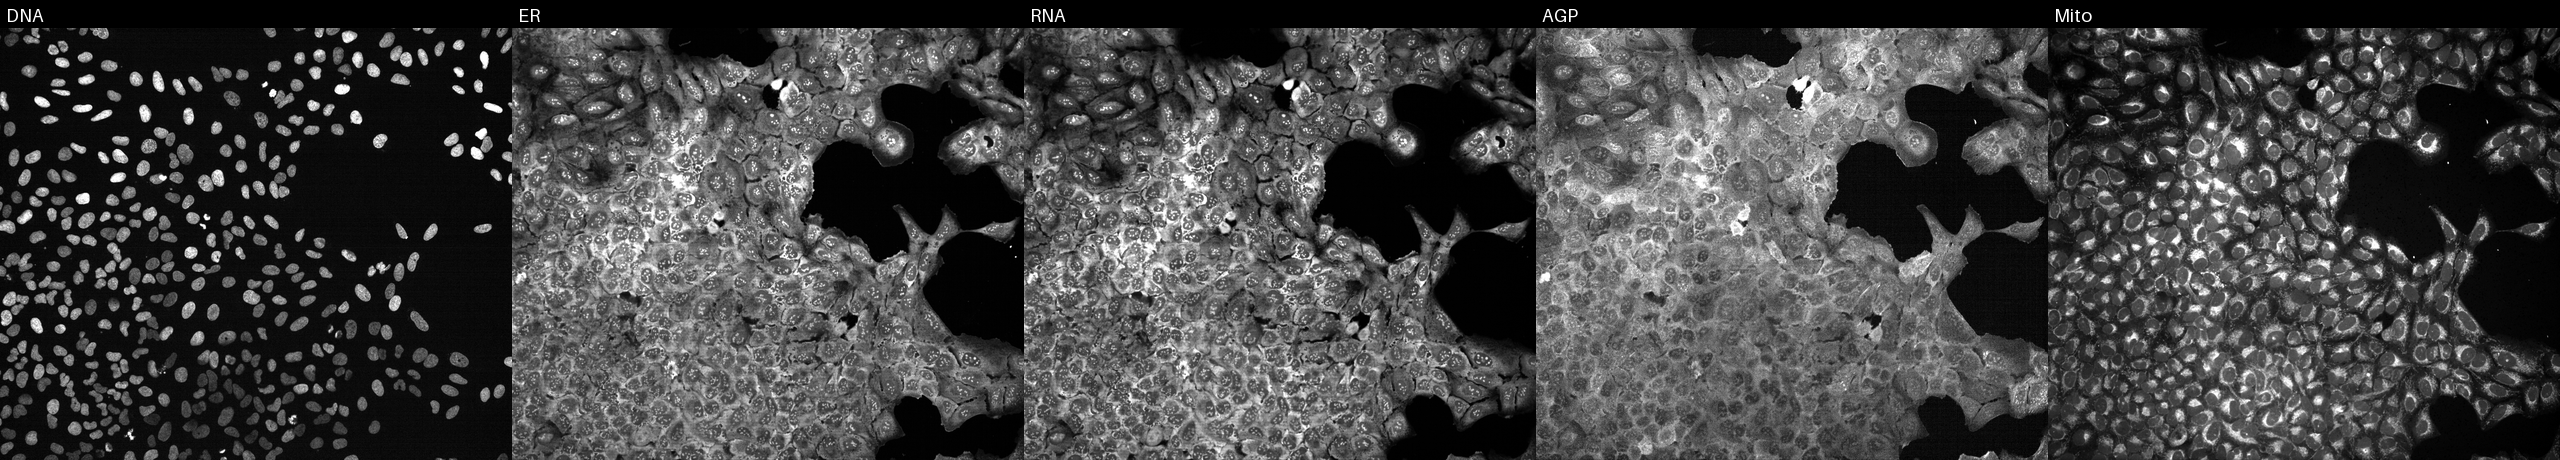
This image strip shows the five Cell Painting channels for a single field of U2OS cells with PLTP knocked out by CRISPR (JUMP id JCP2022_805286). From left to right: DNA, ER, RNA, AGP, and Mito. Source 13, plate CP-CC9-R3-02, well P09.